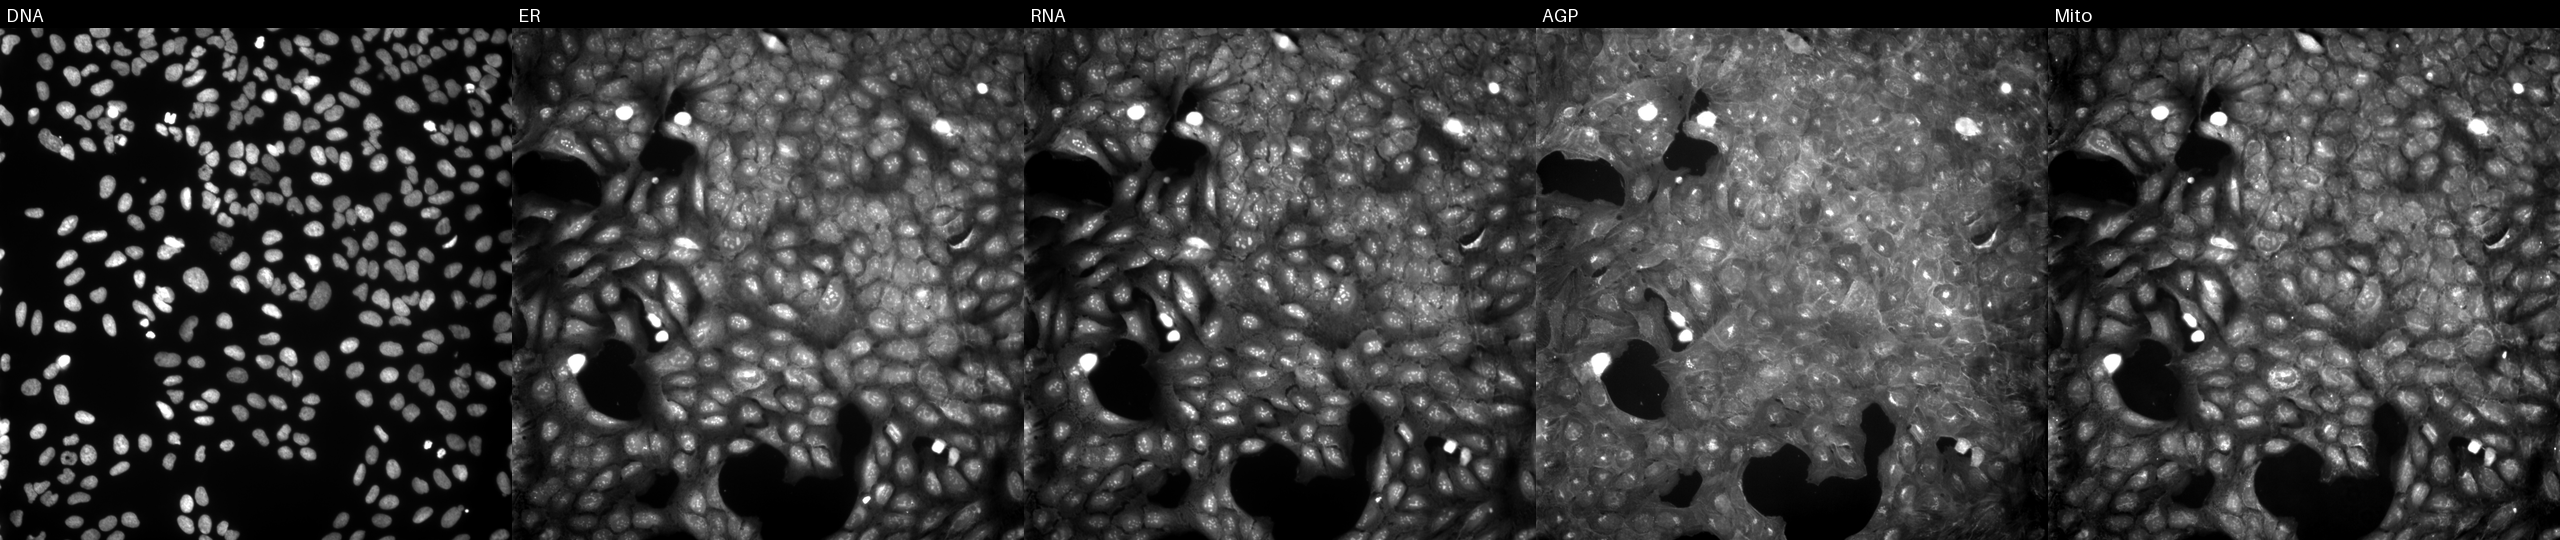
This image strip shows the five Cell Painting channels for a single field of U2OS cells treated with a small-molecule compound (InChIKey LBSNSOWJLIAIRF-UHFFFAOYSA-N). Channels (left→right): DNA (nuclei); ER (endoplasmic reticulum); RNA (nucleoli and cytoplasmic RNA); AGP (actin cytoskeleton, Golgi, and plasma membrane); Mito (mitochondria).